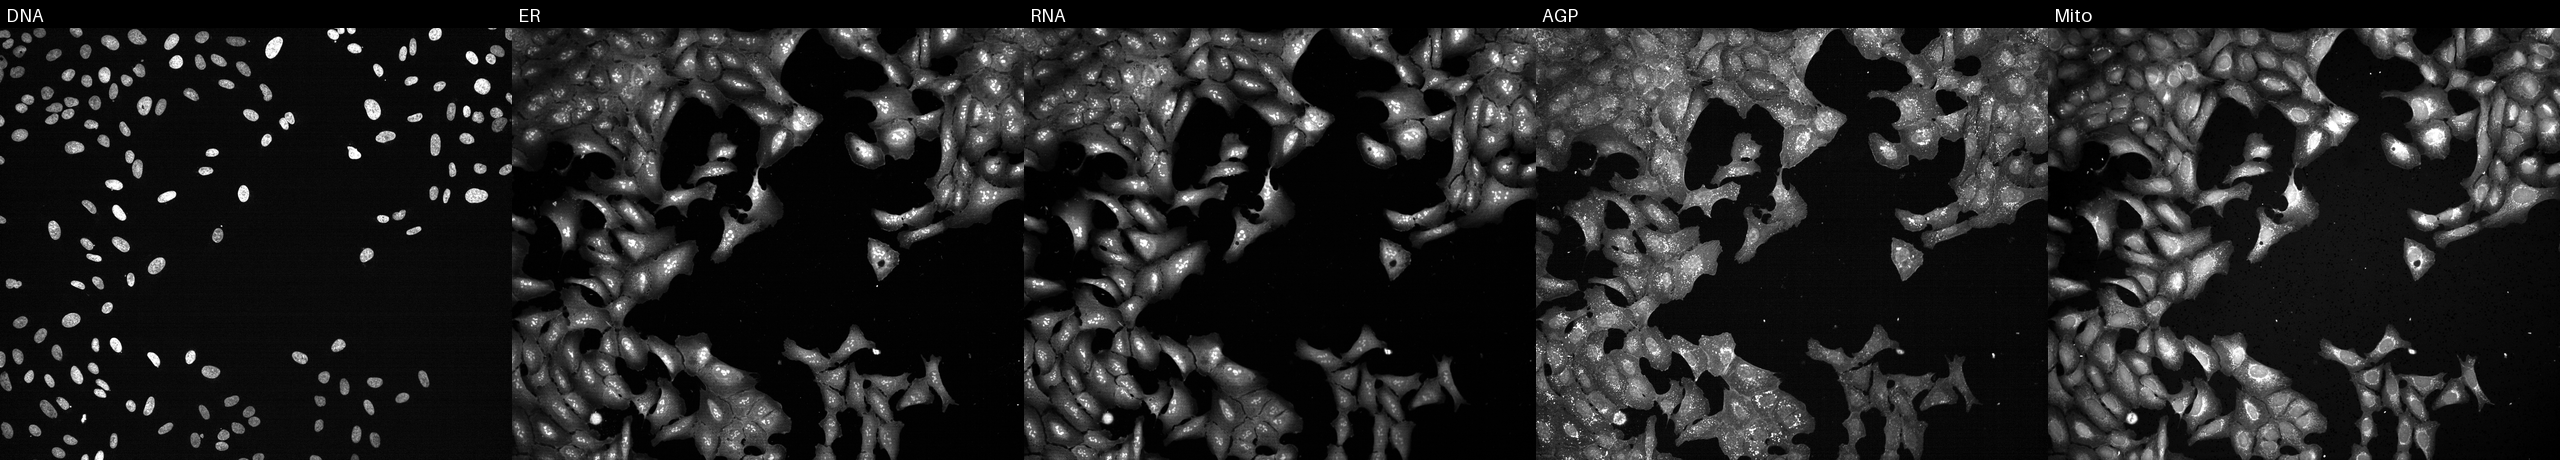
The five panels, left to right, show Hoechst 33342, concanavalin A, SYTO 14, phalloidin and WGA, MitoTracker. U2OS osteosarcoma cells CRISPR-edited to disrupt AMD1 (JUMP id JCP2022_800436). Cell Painting assay, JUMP-CP dataset.